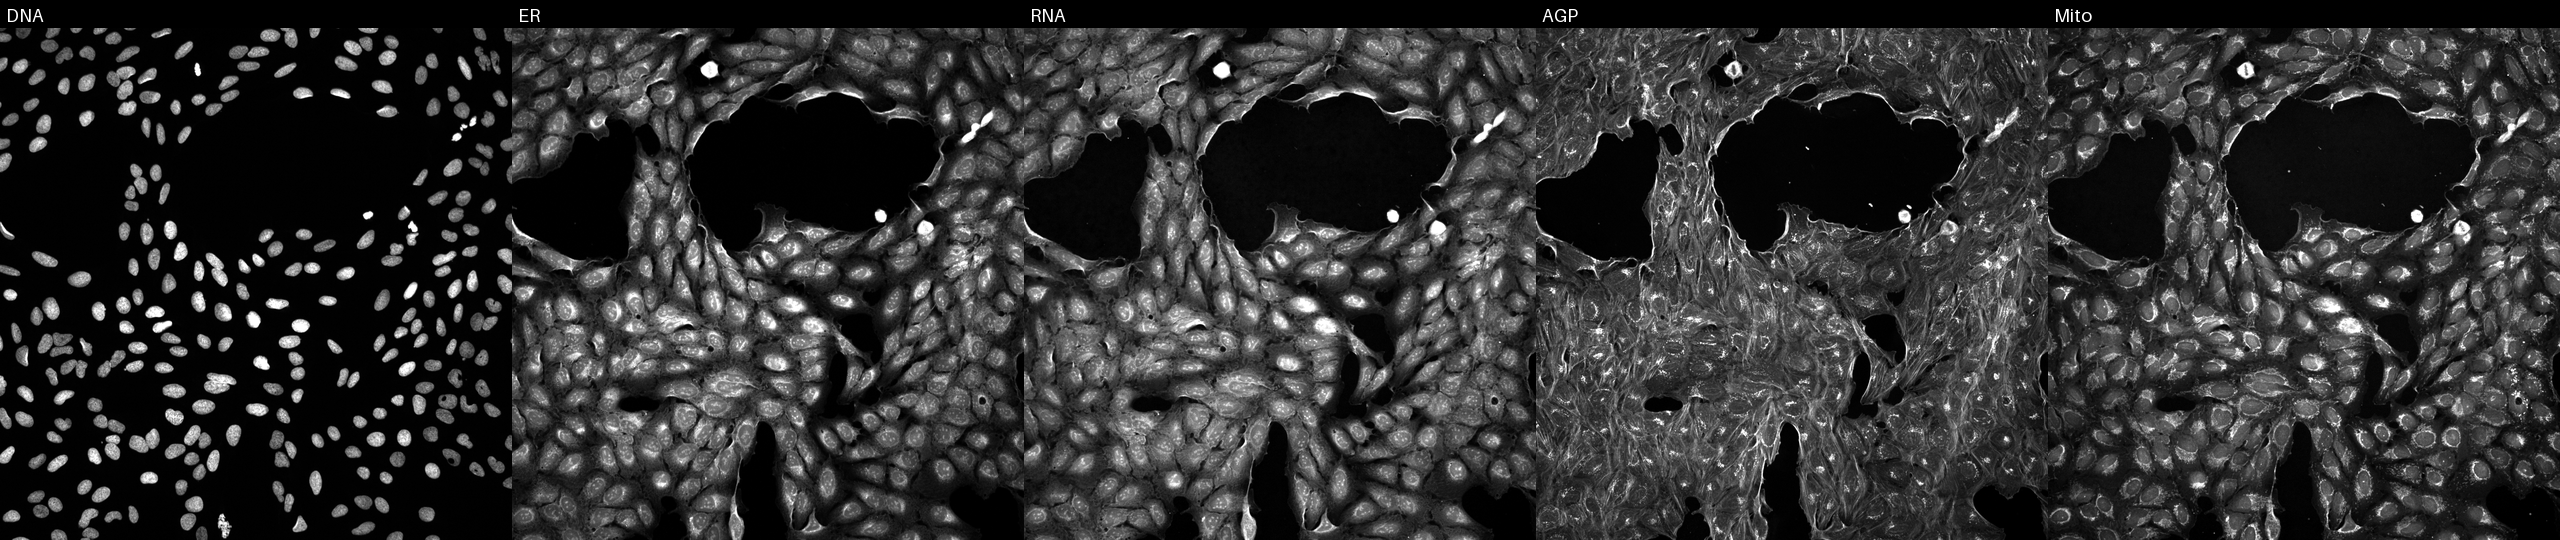
High-content fluorescence microscopy (Cell Painting). Cell line: U2OS. Perturbation: treated with a small-molecule compound (InChIKey QHKYPYXTTXKZST-UHFFFAOYSA-N). Channels (left→right): DNA, ER, RNA, AGP, and Mito.